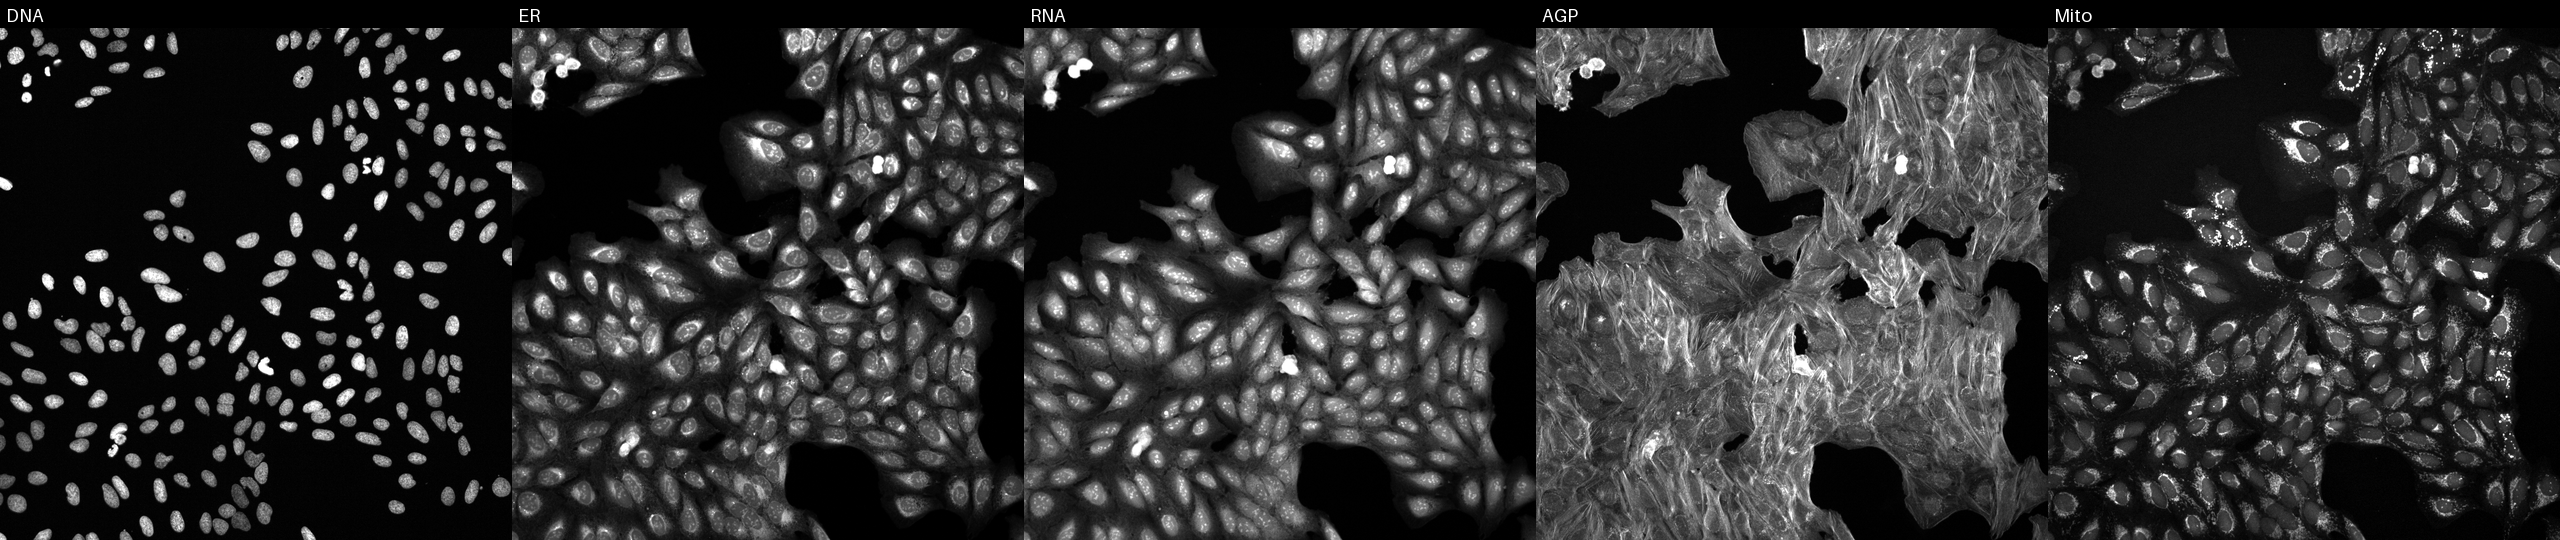
Channels (left→right): DNA (nuclei); ER (endoplasmic reticulum); RNA (nucleoli and cytoplasmic RNA); AGP (actin cytoskeleton, Golgi, and plasma membrane); Mito (mitochondria). U2OS osteosarcoma cells perturbed with a small-molecule compound (InChIKey OHOIWDQKHQDGKS-UHFFFAOYSA-N) (JUMP id JCP2022_063857). Cell Painting assay, JUMP-CP dataset. Source 6, plate 110000293082, well B14.